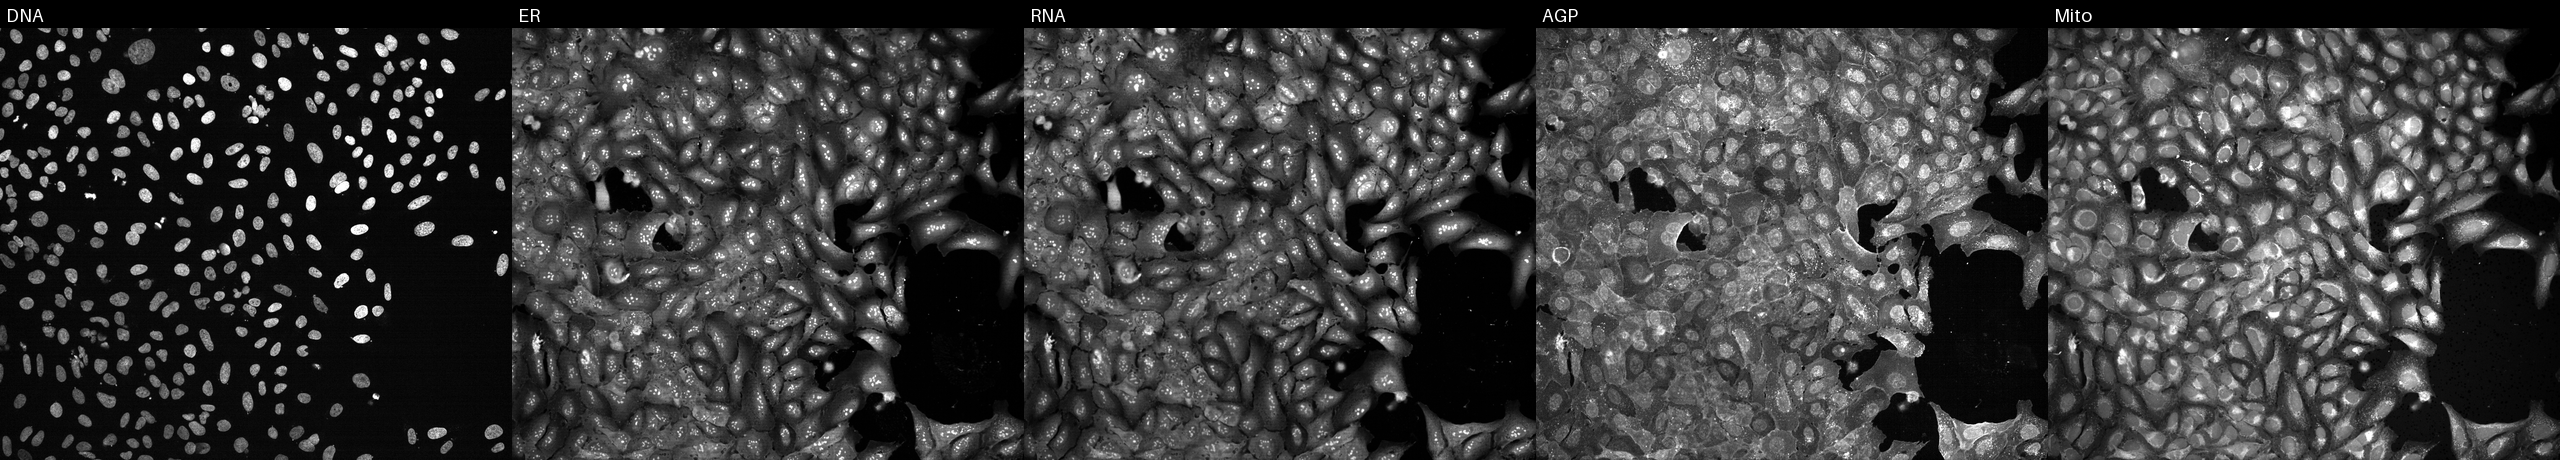
From left to right: DNA, ER, RNA, AGP, and Mito. U2OS osteosarcoma cells CRISPR-edited to disrupt COX7A2L. Cell Painting assay, JUMP-CP dataset.